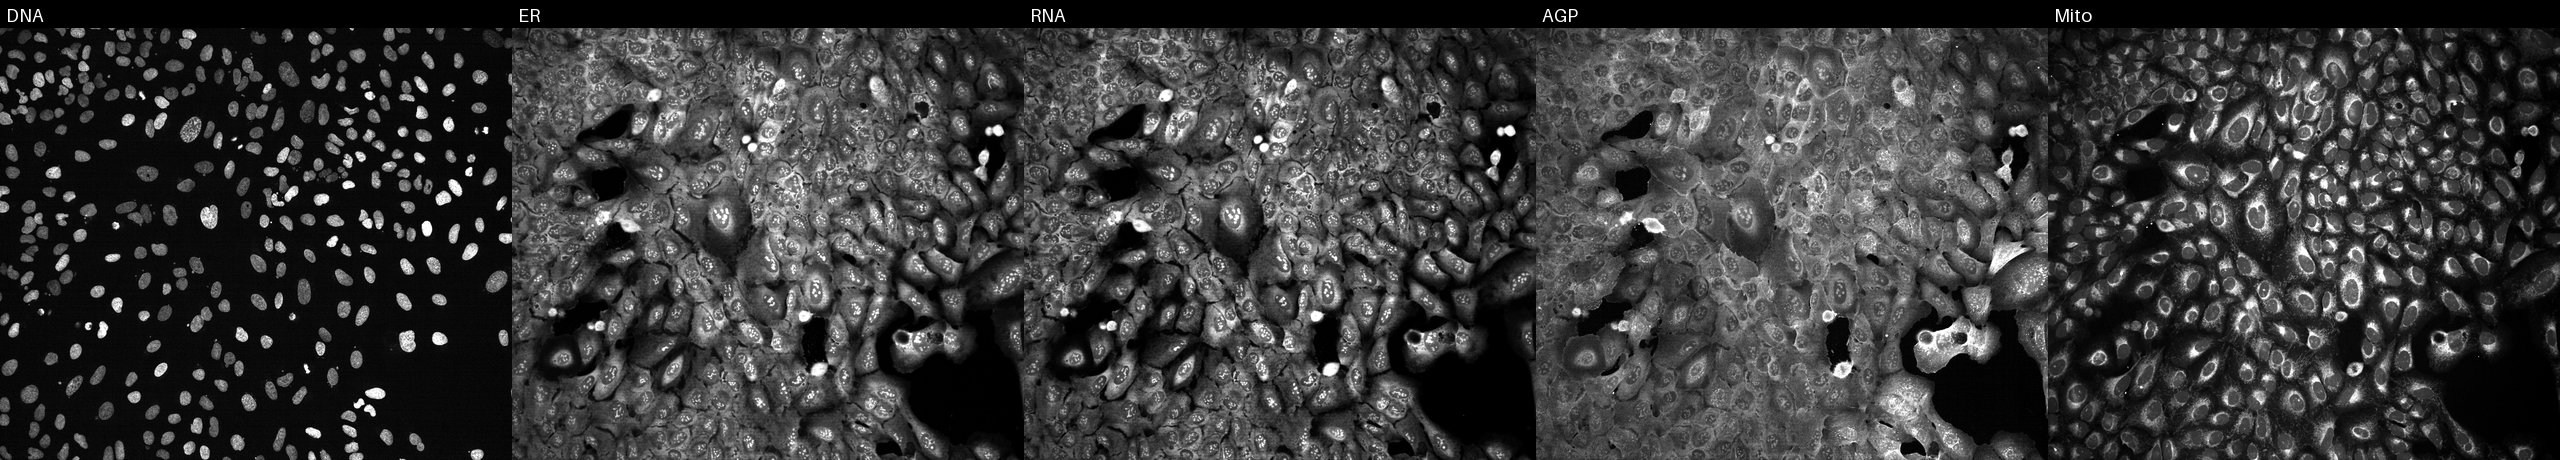
U2OS cells, Cell Painting assay, following CRISPR knockout of UGT2B17 (JUMP id JCP2022_807529). From left to right: DNA (nuclei); ER (endoplasmic reticulum); RNA (nucleoli and cytoplasmic RNA); AGP (actin cytoskeleton, Golgi, and plasma membrane); Mito (mitochondria). Each panel is percentile-stretched 16-bit fluorescence.